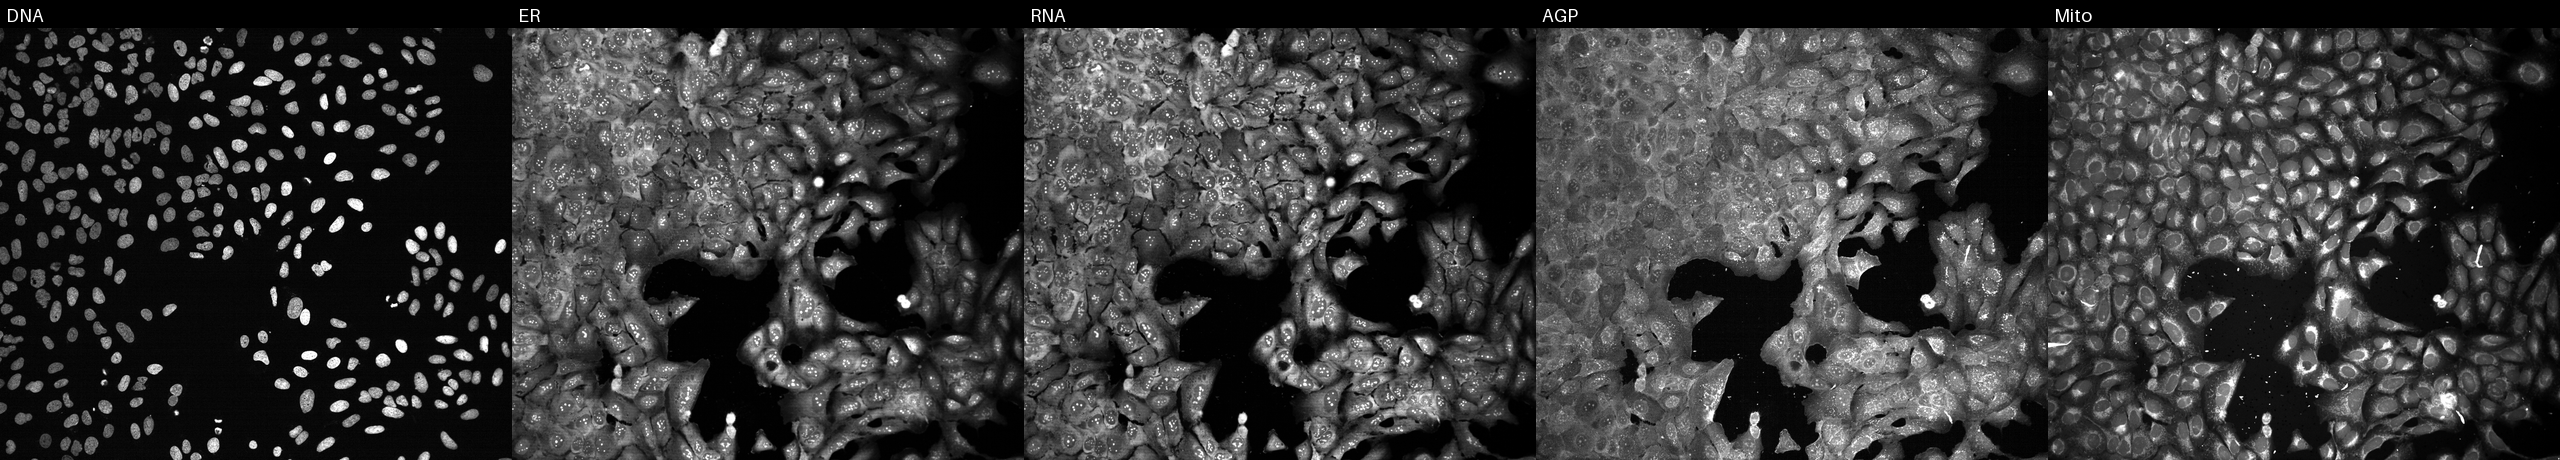
U2OS cells, Cell Painting assay, CRISPR-edited to disrupt POLR1C. The five panels, left to right, show DNA, ER, RNA, AGP, and Mito. Each panel is percentile-stretched 16-bit fluorescence.